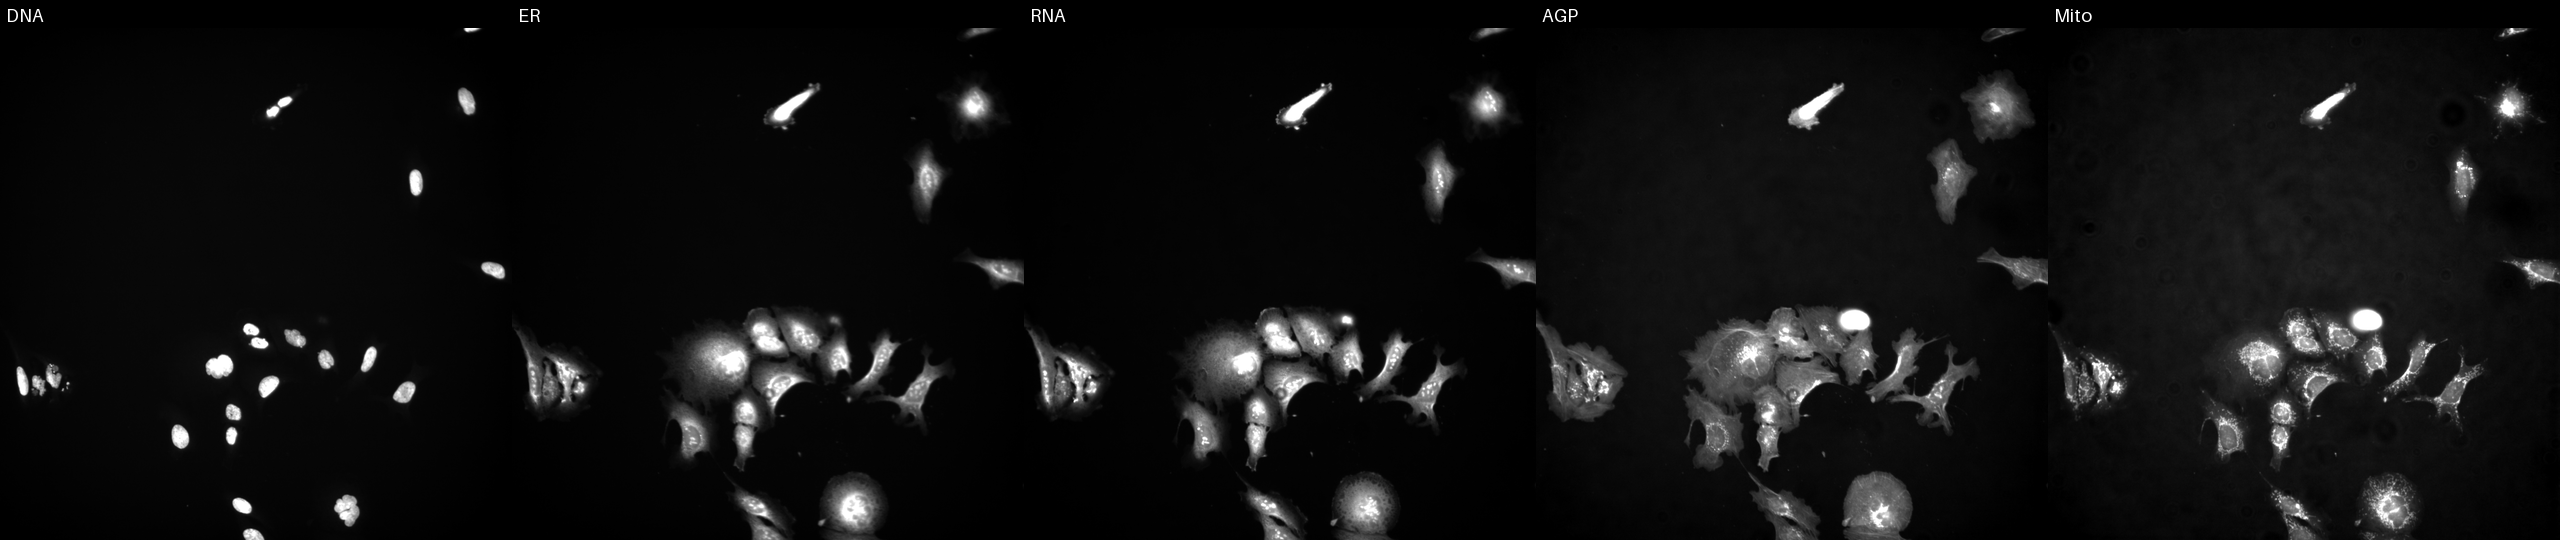
This image strip shows the five Cell Painting channels for a single field of U2OS cells transduced with an ORF construct for NME1-NME2. The five panels, left to right, show DNA (nuclei); ER (endoplasmic reticulum); RNA (nucleoli and cytoplasmic RNA); AGP (actin cytoskeleton, Golgi, and plasma membrane); Mito (mitochondria). Source 4, plate BR00123945, well I17.